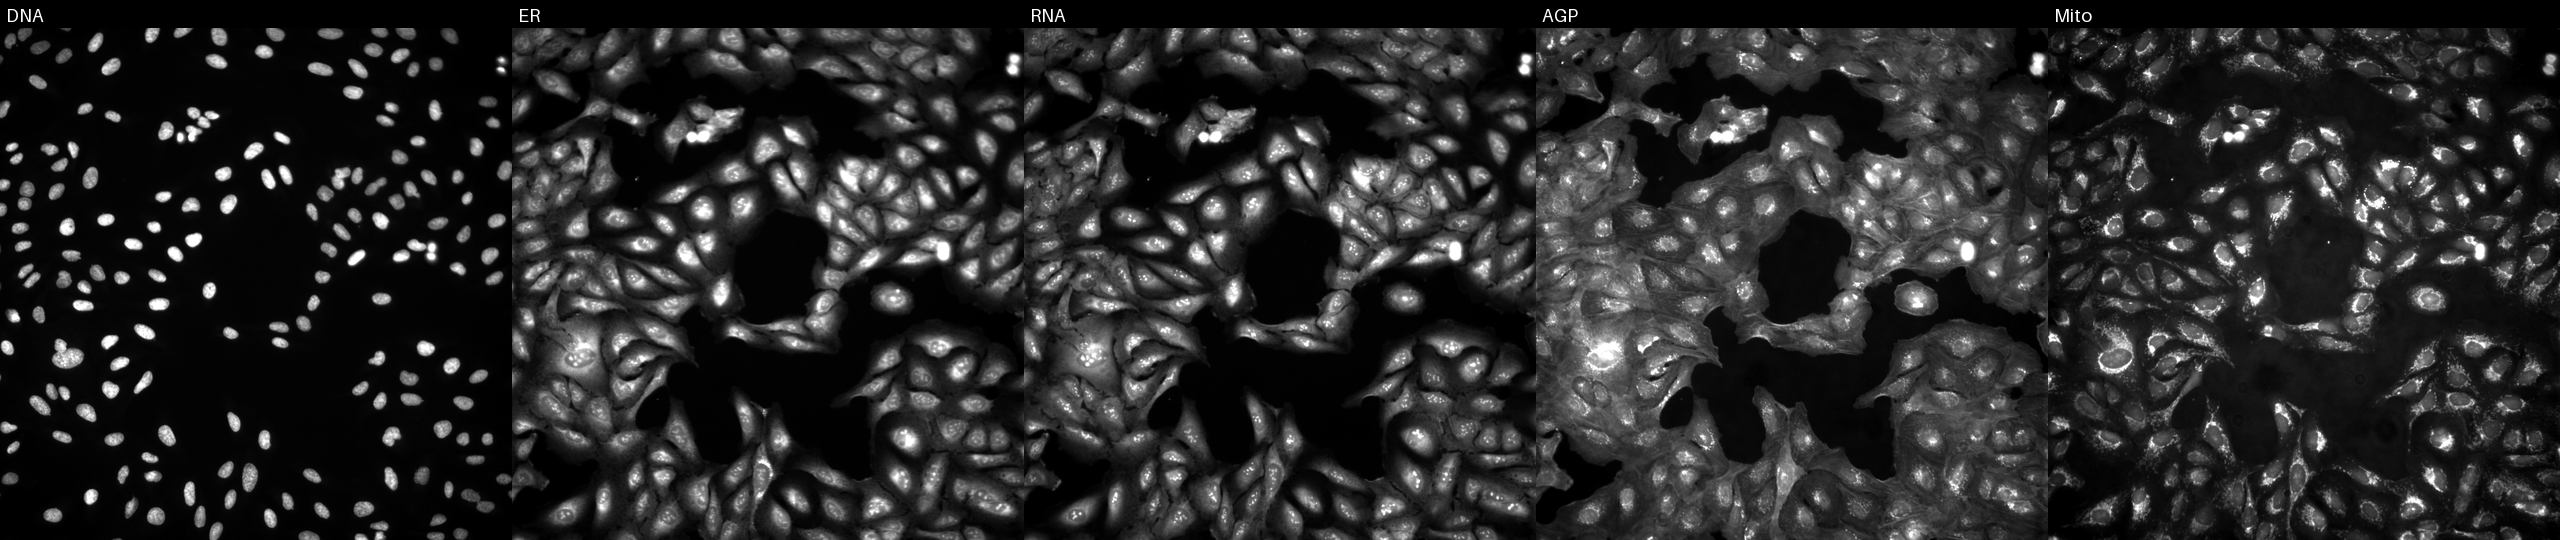
Panels show, left to right, DNA, ER, RNA, AGP, and Mito. U2OS osteosarcoma cells untreated (empty-well control) (JUMP id JCP2022_999999). Cell Painting assay, JUMP-CP dataset.